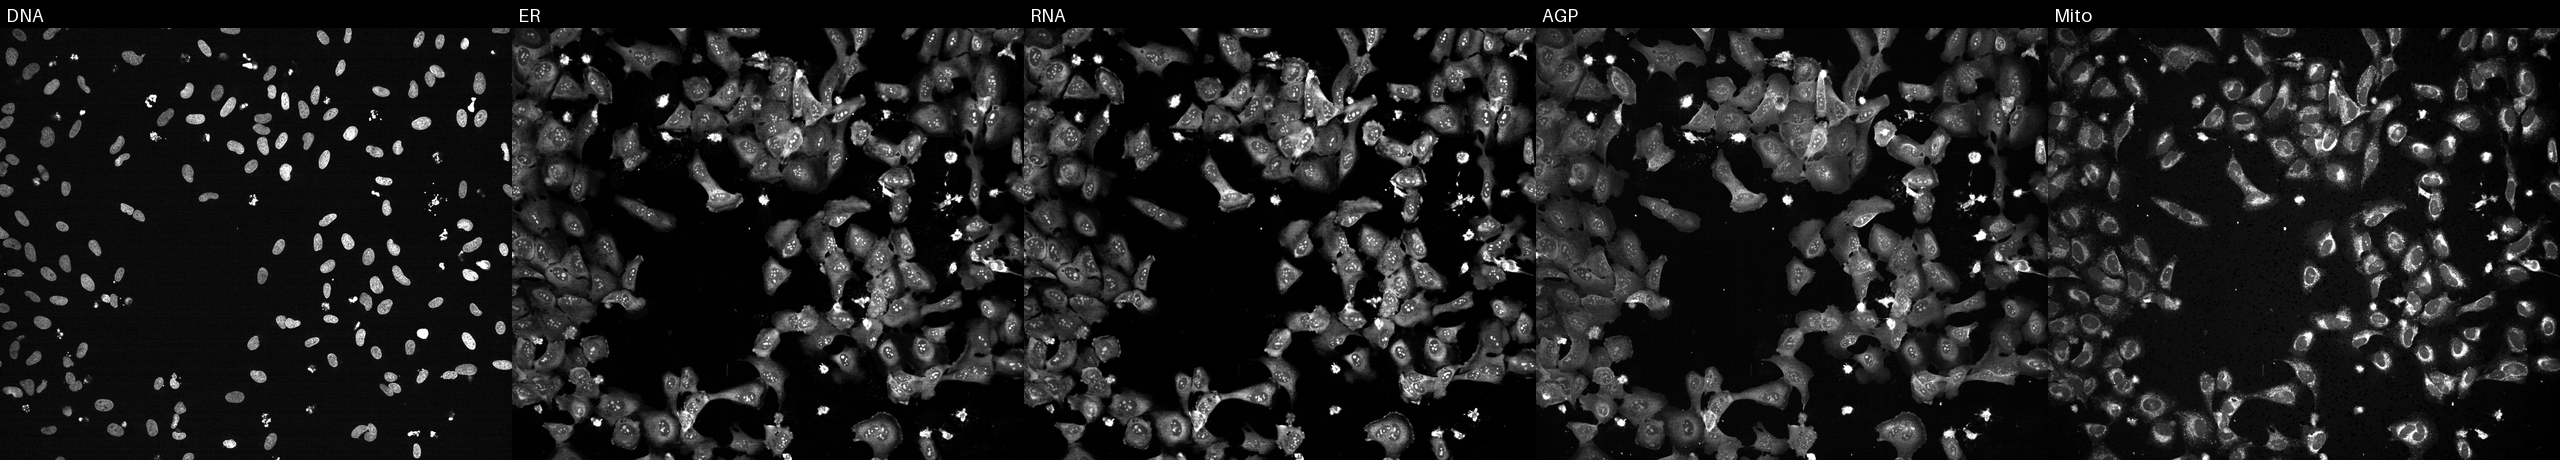
Five-channel Cell Painting image of U2OS cells treated with TC-S-7004 (positive-control compound). Panels show, left to right, DNA, ER, RNA, AGP, and Mito.